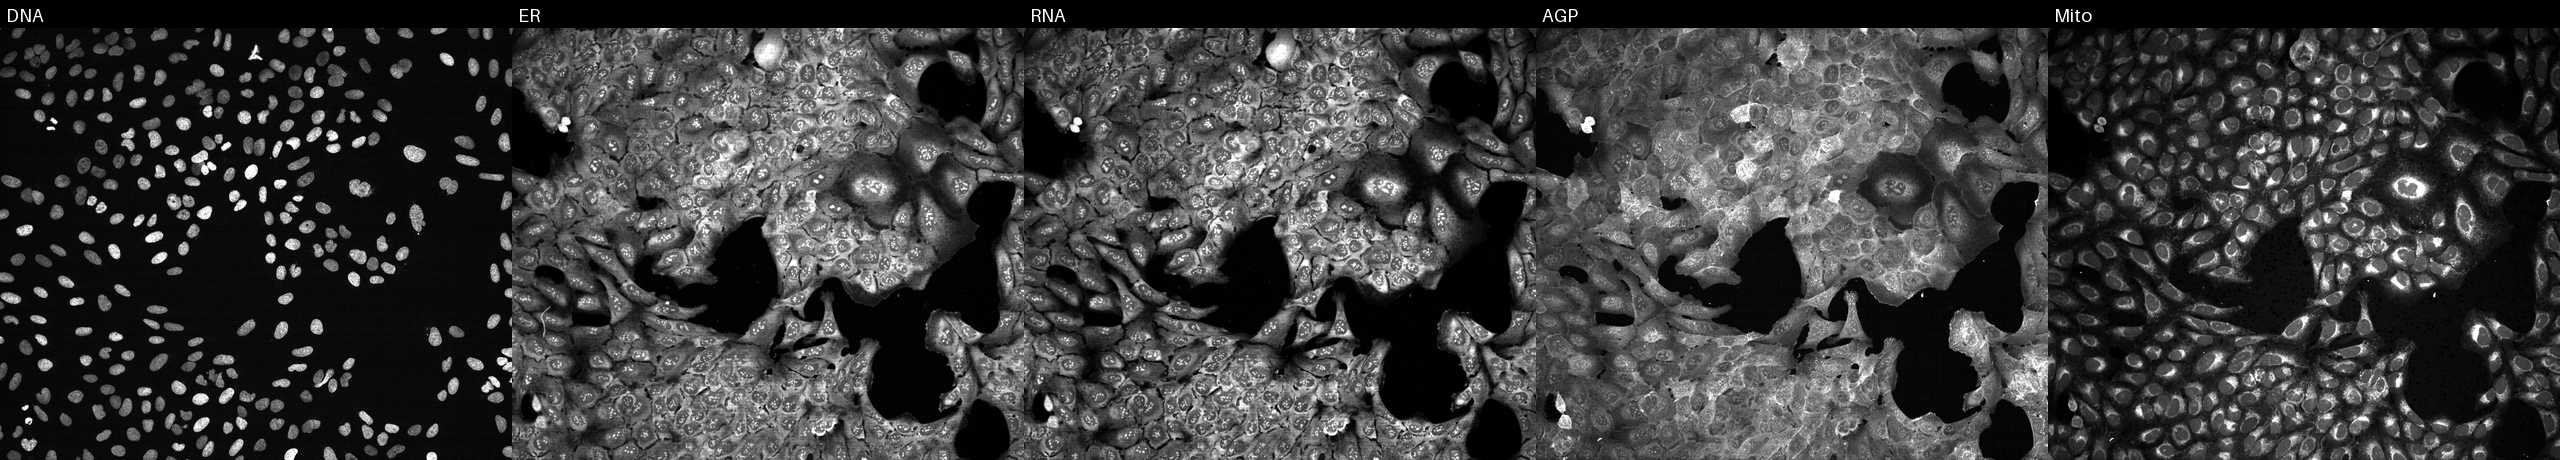
JUMP Cell Painting — CRISPR plate. U2OS cells CRISPR-edited to disrupt SAT2 (JUMP id JCP2022_806182). The five panels, left to right, show Hoechst 33342, concanavalin A, SYTO 14, phalloidin and WGA, MitoTracker.